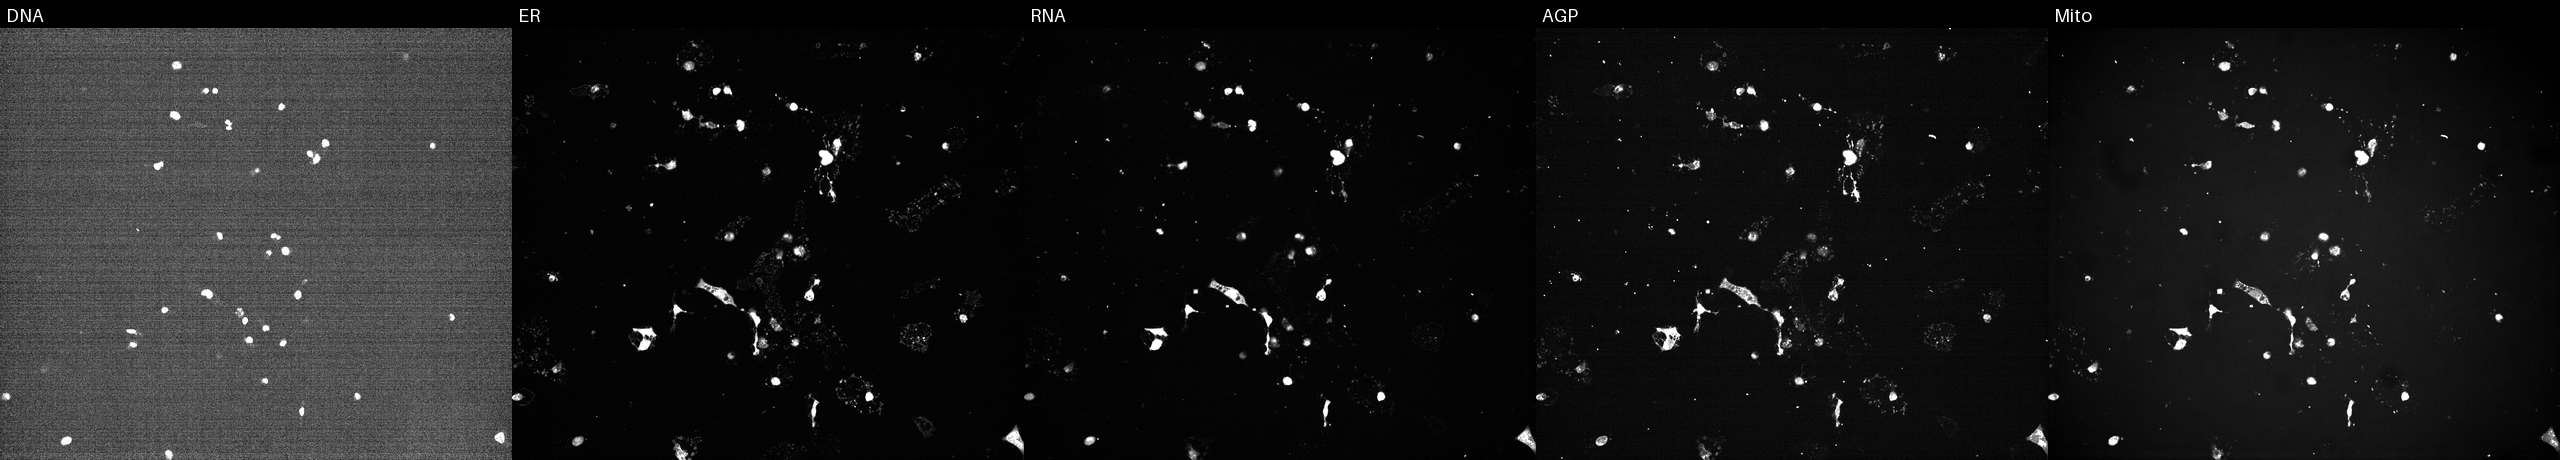
Five-channel Cell Painting image of U2OS cells treated with a small-molecule compound. Panels show, left to right, Hoechst 33342, concanavalin A, SYTO 14, phalloidin and WGA, MitoTracker. Source 7, plate CP1-SC1-25, well J08.